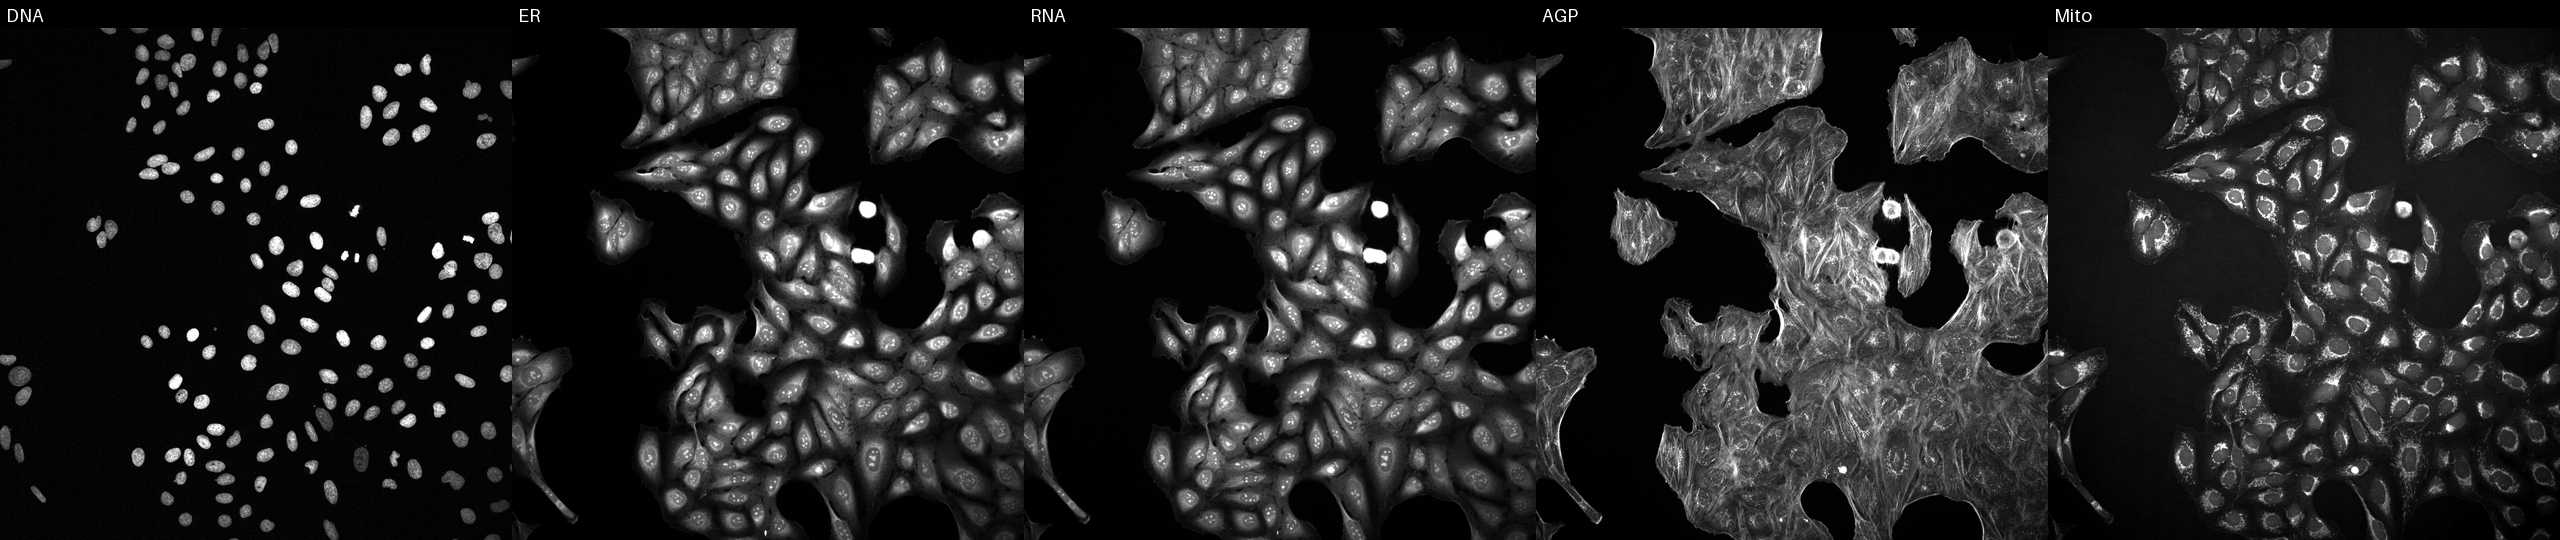
This image strip shows the five Cell Painting channels for a single field of U2OS cells with an unidentified perturbation (not annotated in JUMP metadata). Channels (left→right): Hoechst 33342, concanavalin A, SYTO 14, phalloidin and WGA, MitoTracker. Source 2, plate 1053601756, well B22.